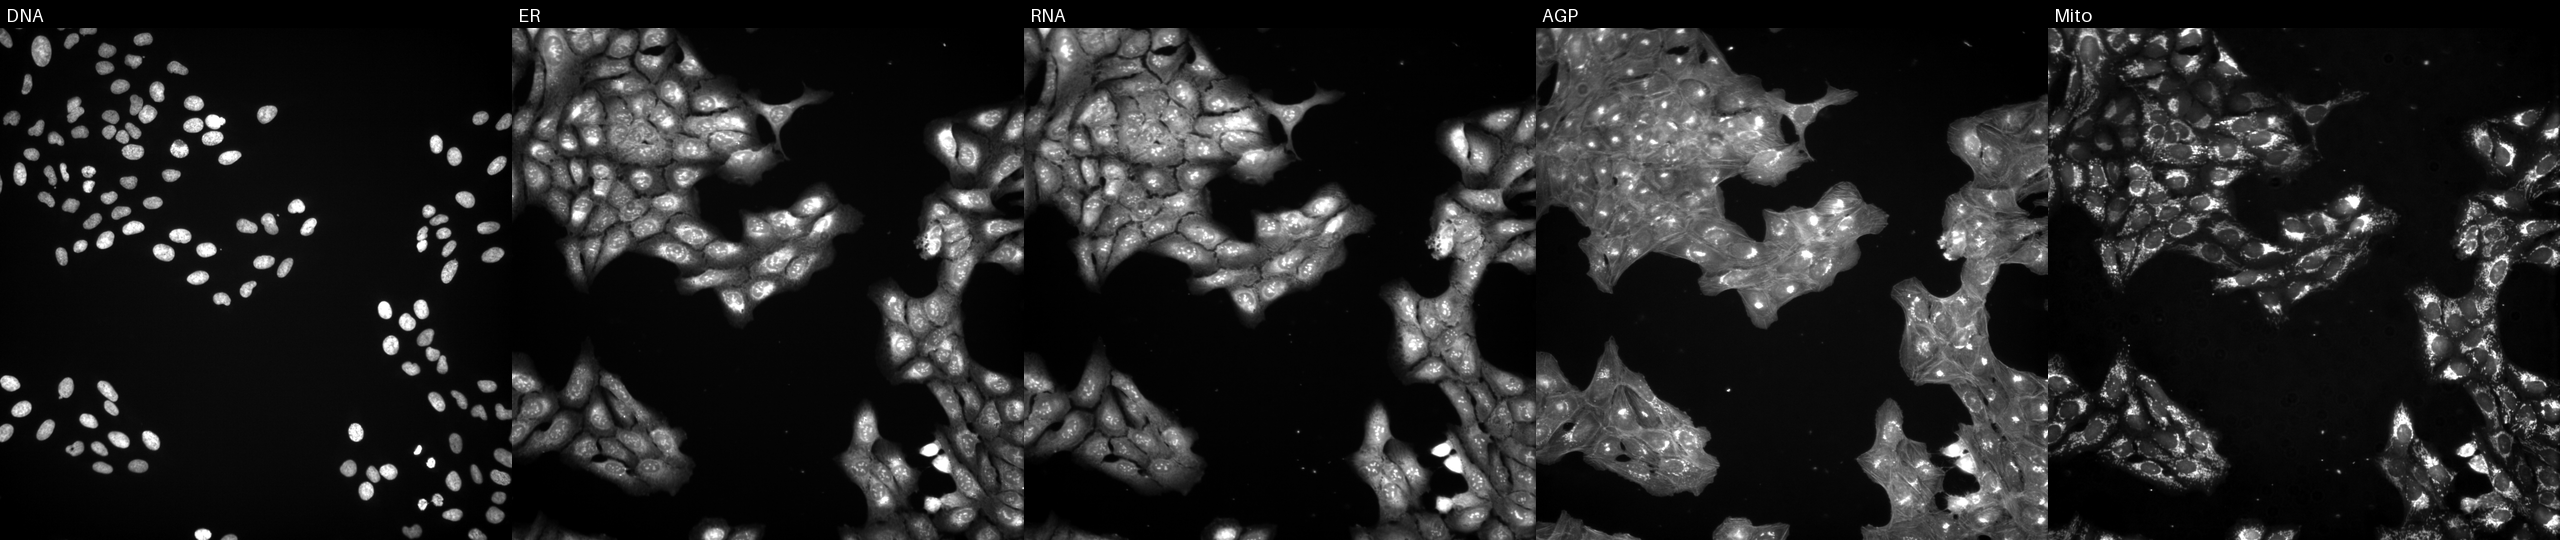
U2OS cells, Cell Painting assay, exposed to a small-molecule compound [SMILES: OCC1OC(n2cnc3c(=NC4CCCC4)[nH]cnc32)C(O)C1O]. The five panels, left to right, show DNA (nuclei); ER (endoplasmic reticulum); RNA (nucleoli and cytoplasmic RNA); AGP (actin cytoskeleton, Golgi, and plasma membrane); Mito (mitochondria). Each panel is percentile-stretched 16-bit fluorescence.